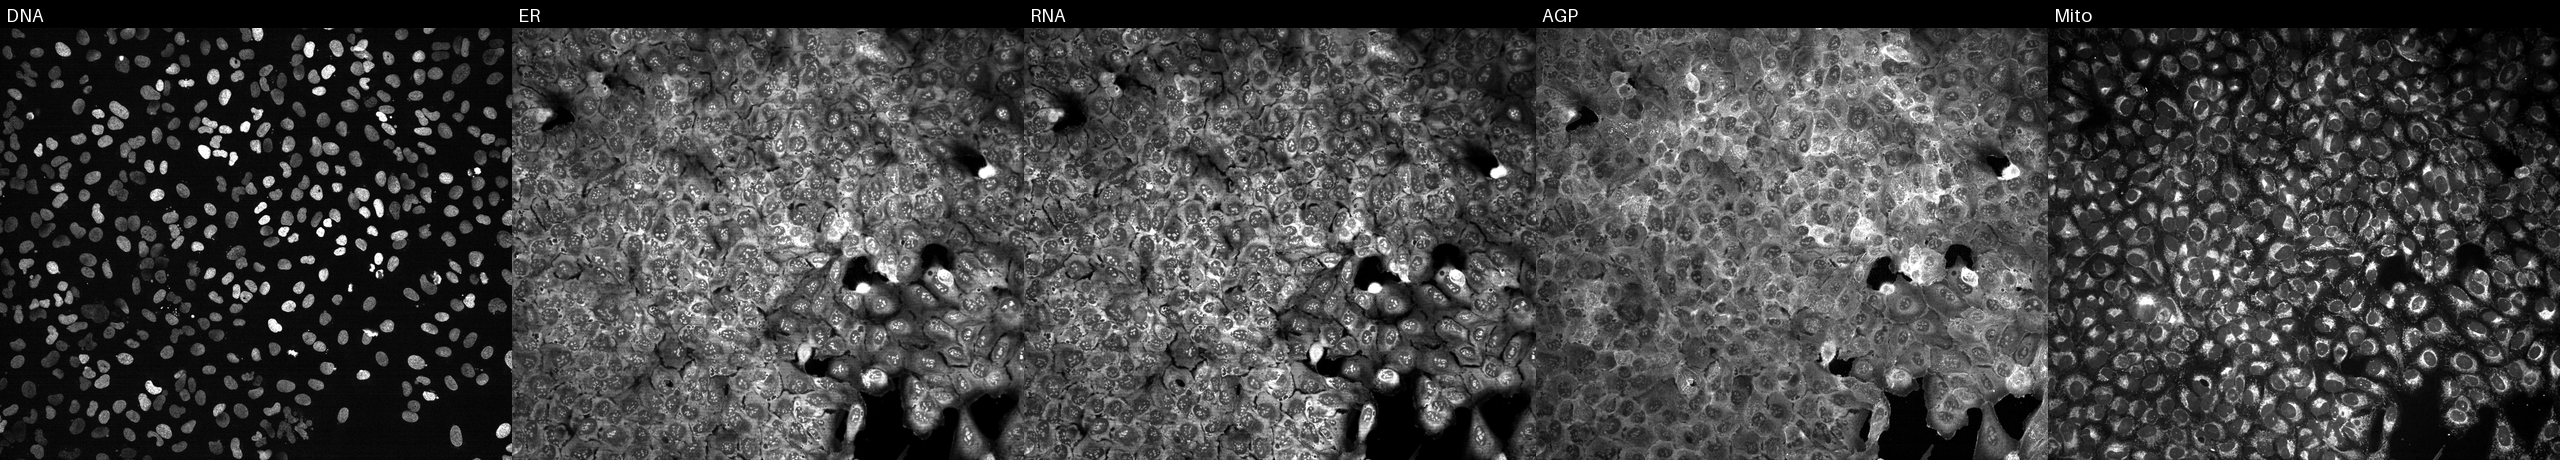
This image strip shows the five Cell Painting channels for a single field of U2OS cells CRISPR-edited to disrupt SLC4A4 (JUMP id JCP2022_806549). From left to right: Hoechst 33342, concanavalin A, SYTO 14, phalloidin and WGA, MitoTracker. Source 13, plate CP-CC9-R3-01, well A11.